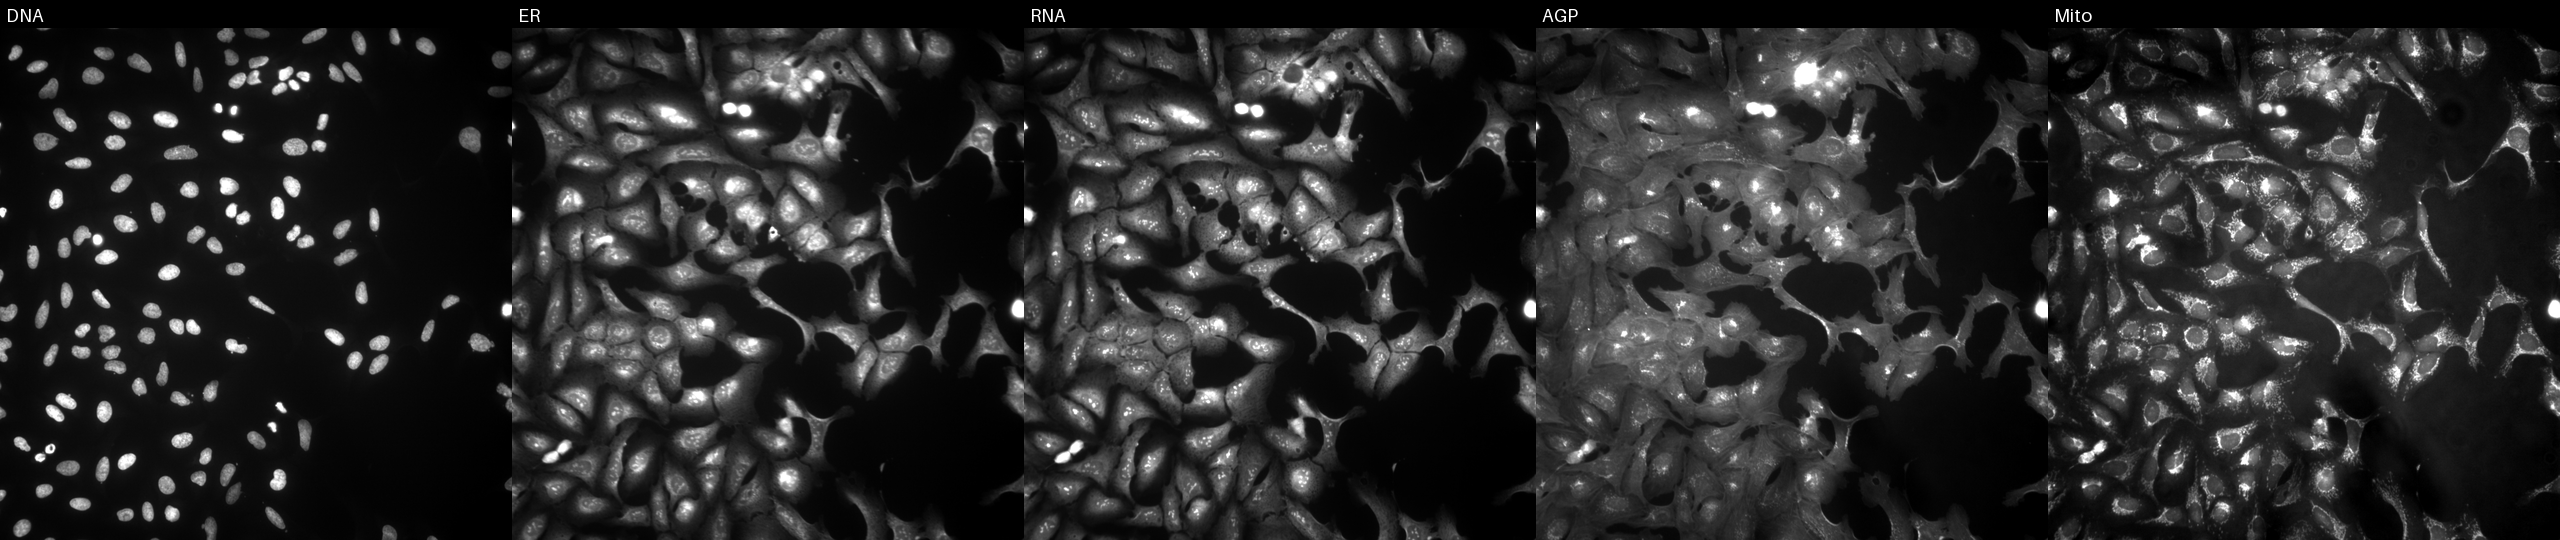
Channels (left→right): Hoechst 33342, concanavalin A, SYTO 14, phalloidin and WGA, MitoTracker. U2OS osteosarcoma cells transduced with an ORF construct for VPS29 (JUMP id JCP2022_903159). Cell Painting assay, JUMP-CP dataset. Source 4, plate BR00123506, well I15.